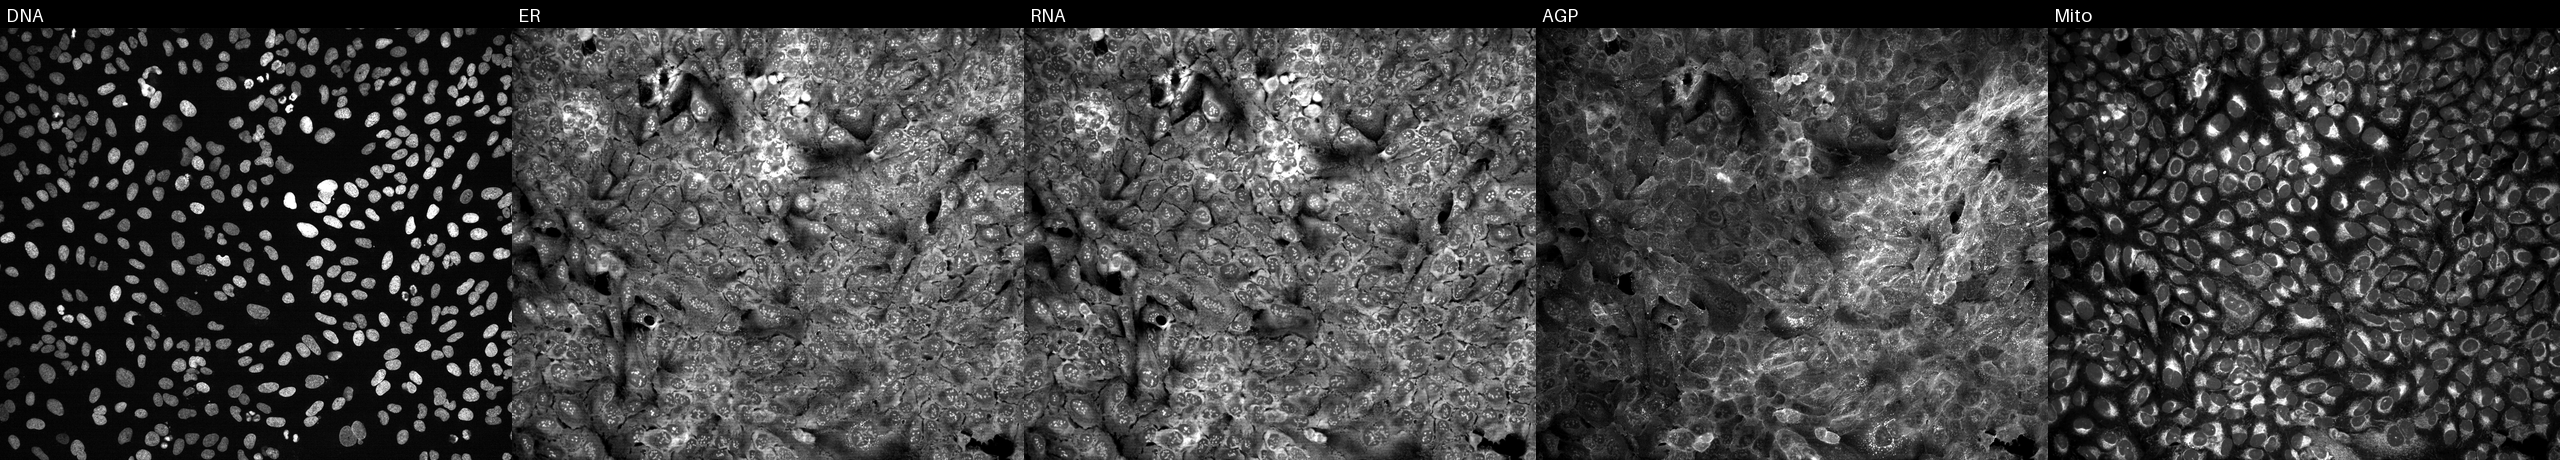
High-content fluorescence microscopy (Cell Painting). Cell line: U2OS. Perturbation: with GZMM knocked out by CRISPR (JUMP id JCP2022_802998). From left to right: DNA (nuclei); ER (endoplasmic reticulum); RNA (nucleoli and cytoplasmic RNA); AGP (actin cytoskeleton, Golgi, and plasma membrane); Mito (mitochondria).